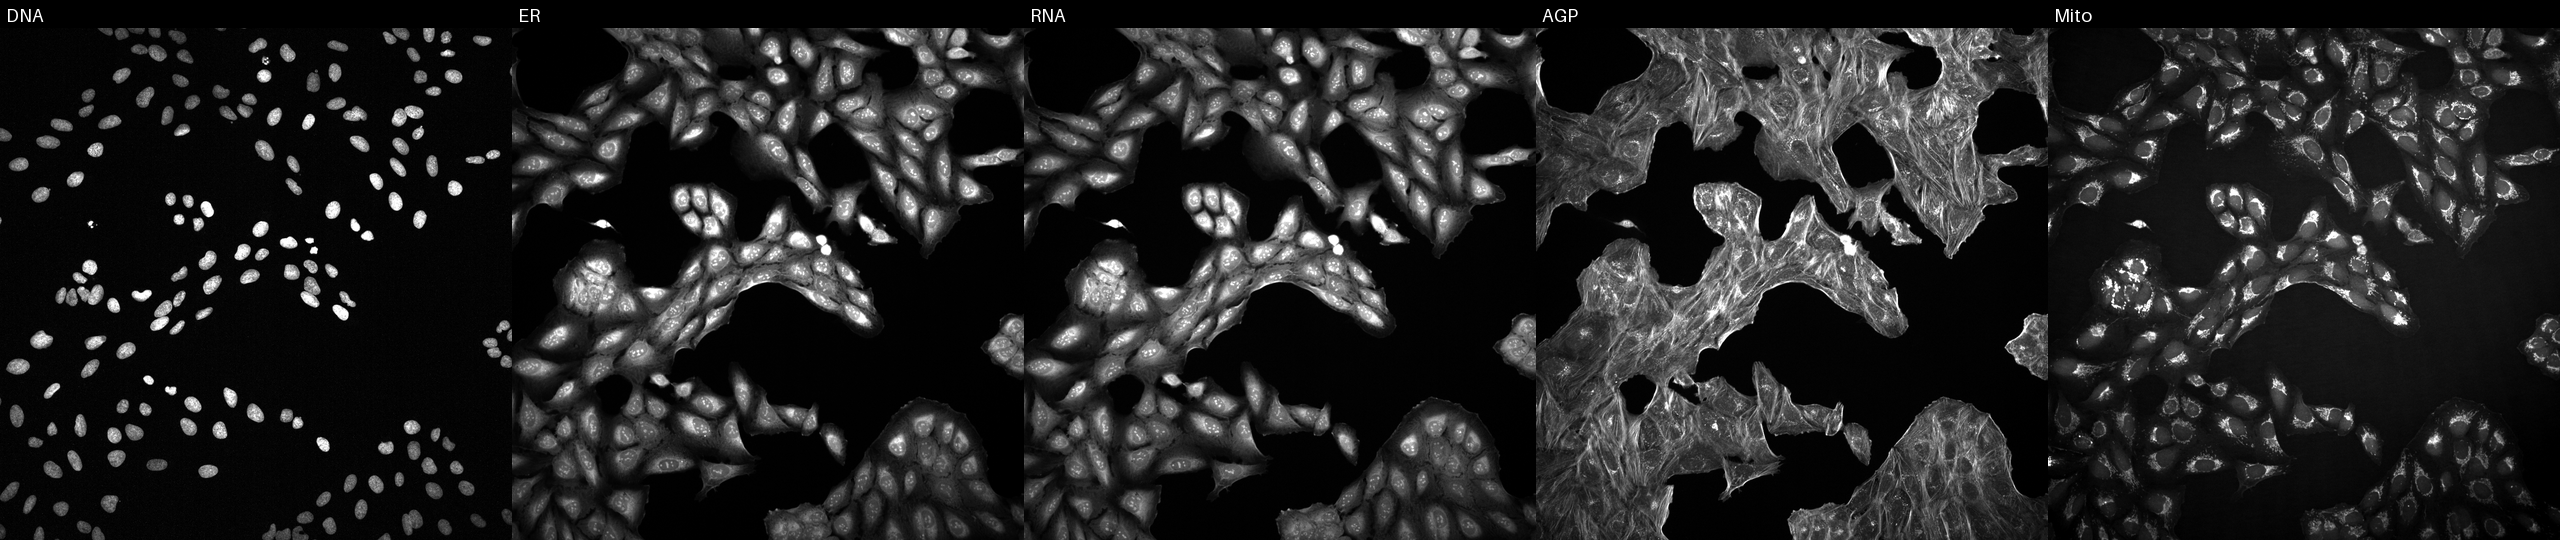
U2OS cells, Cell Painting assay, perturbed with a small-molecule compound (JUMP id JCP2022_044028). The five panels, left to right, show DNA, ER, RNA, AGP, and Mito. Each panel is percentile-stretched 16-bit fluorescence.